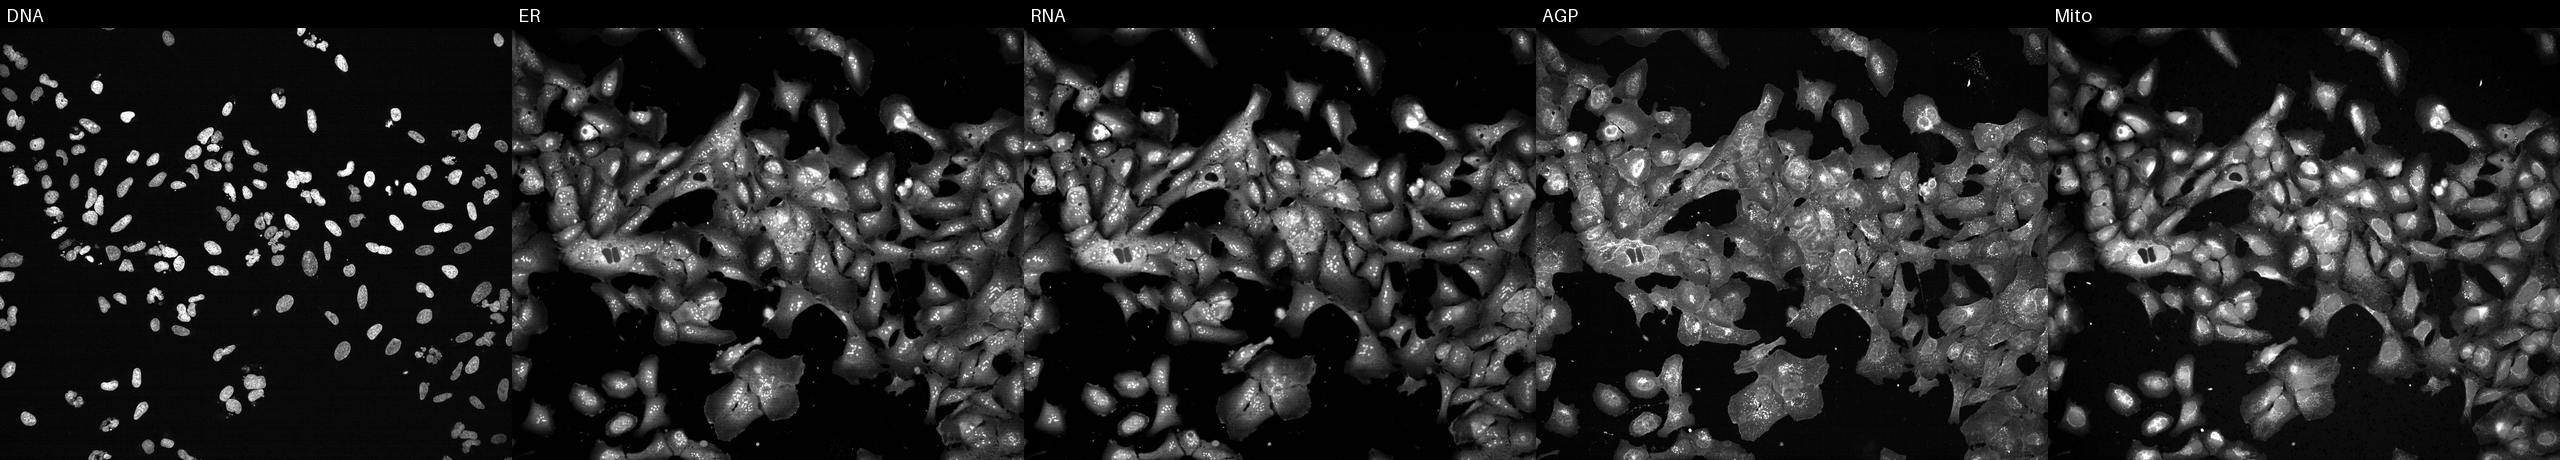
This image strip shows the five Cell Painting channels for a single field of U2OS cells following CRISPR knockout of DDX41 (JUMP id JCP2022_801739). Panels show, left to right, Hoechst 33342, concanavalin A, SYTO 14, phalloidin and WGA, MitoTracker.